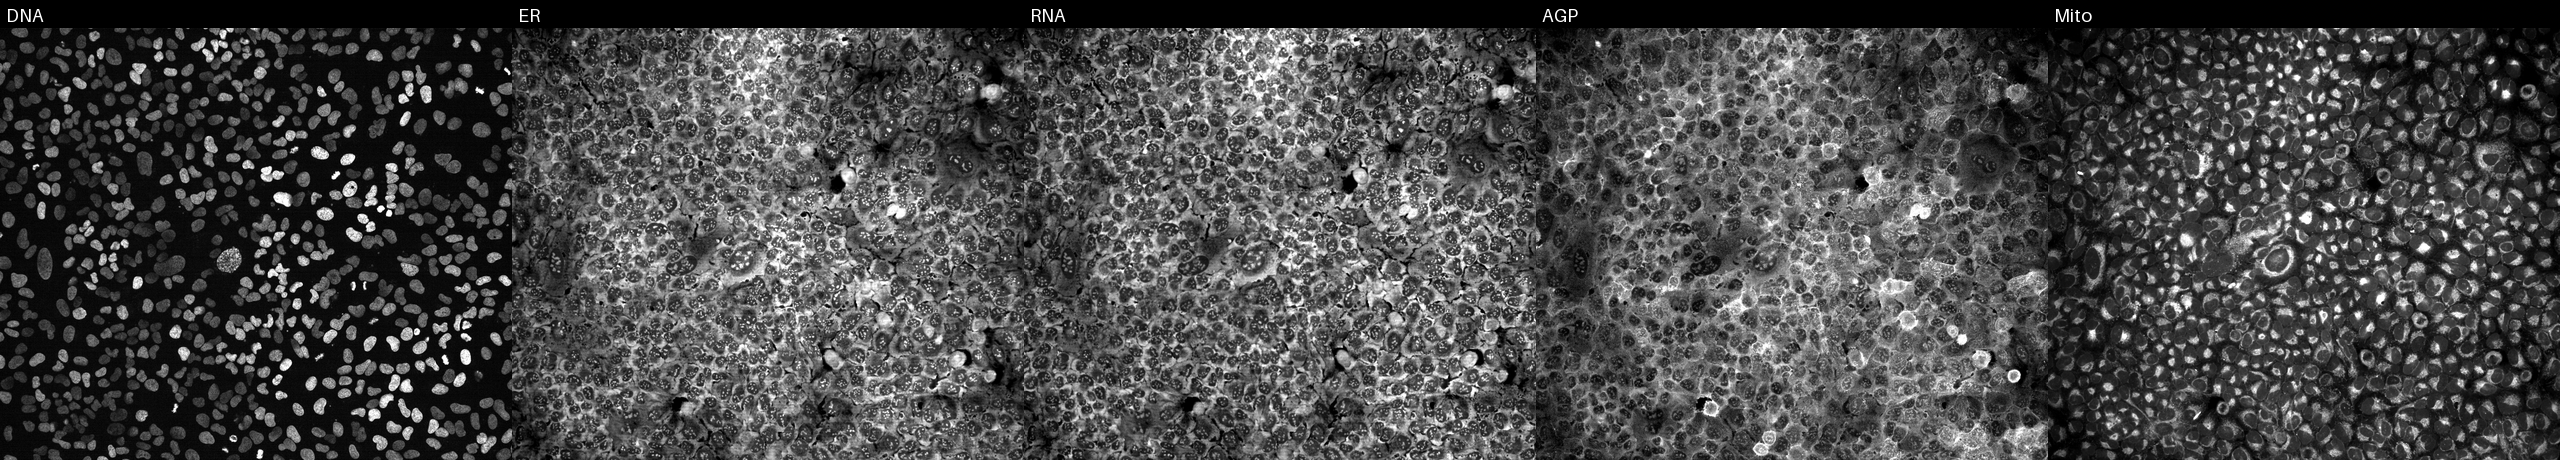
This image strip shows the five Cell Painting channels for a single field of U2OS cells with POMT2 knocked out by CRISPR. The five panels, left to right, show DNA (nuclei); ER (endoplasmic reticulum); RNA (nucleoli and cytoplasmic RNA); AGP (actin cytoskeleton, Golgi, and plasma membrane); Mito (mitochondria). Source 13, plate CP-CC9-R4-03, well G10.